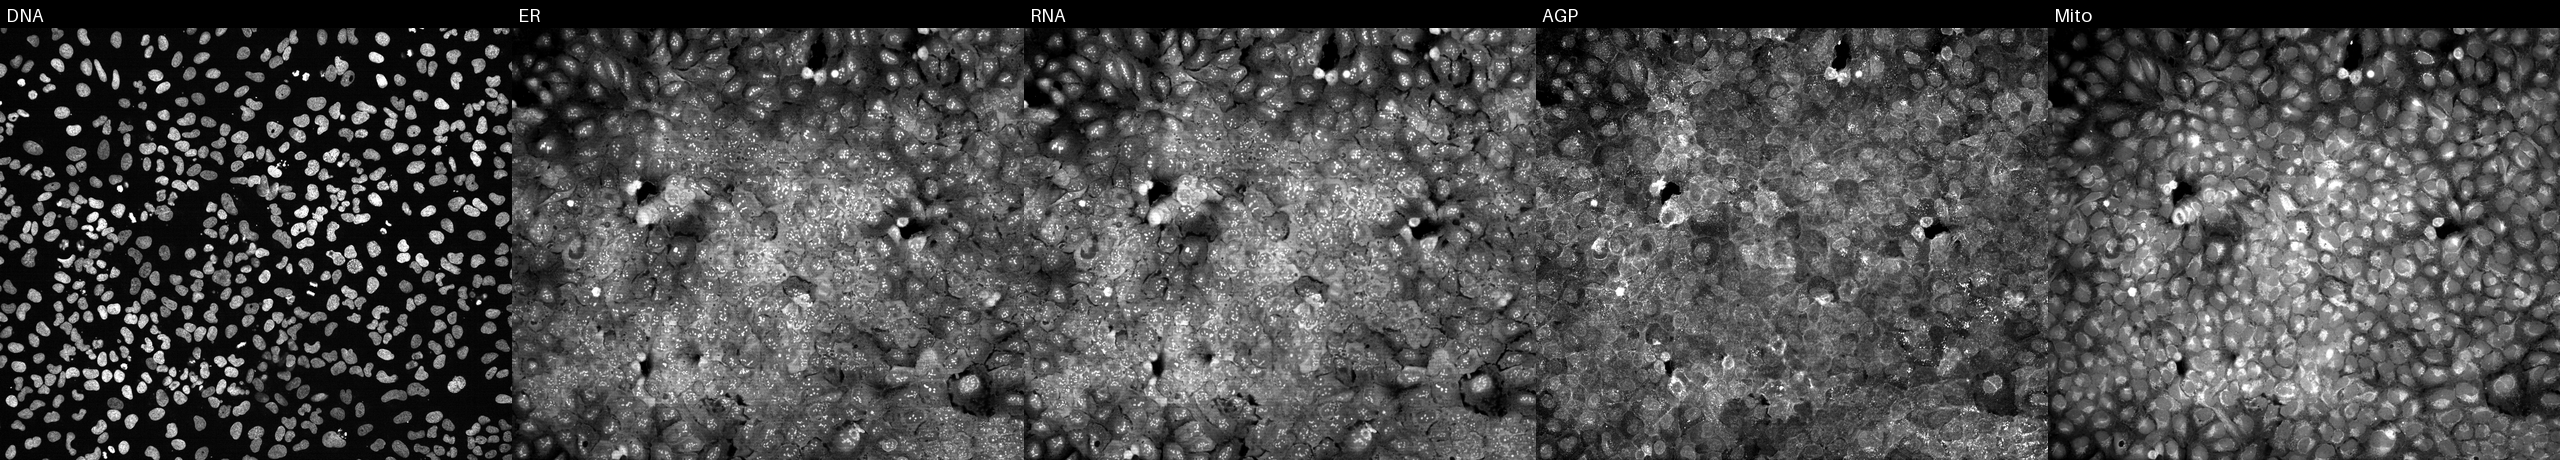
From left to right: Hoechst 33342, concanavalin A, SYTO 14, phalloidin and WGA, MitoTracker. U2OS osteosarcoma cells CRISPR-edited to disrupt SLC28A3 (JUMP id JCP2022_806479). Cell Painting assay, JUMP-CP dataset.